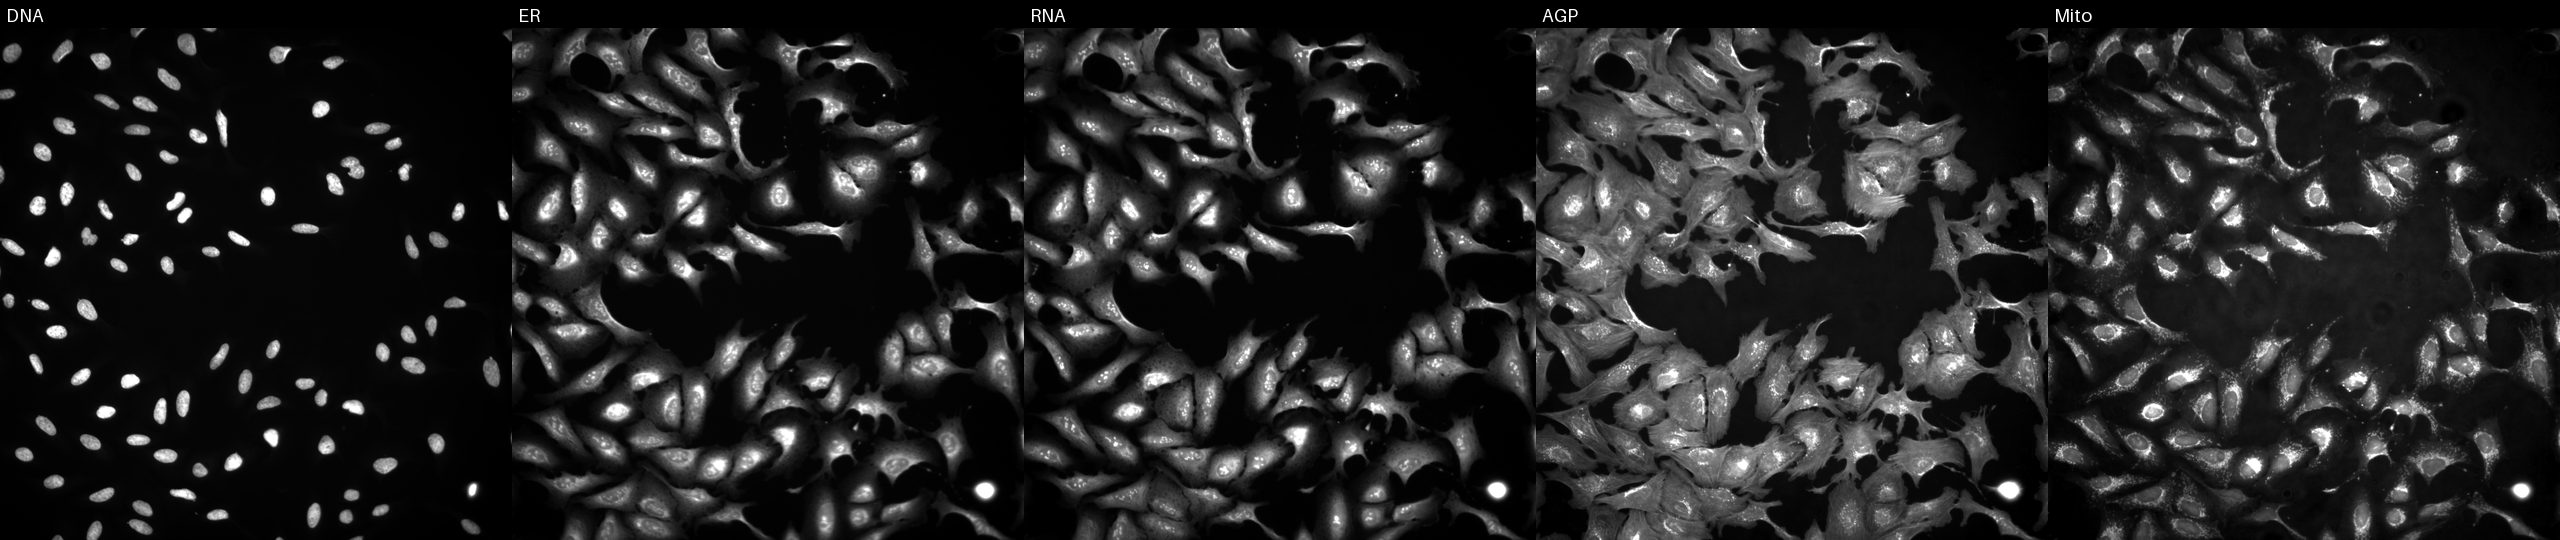
JUMP Cell Painting — ORF plate. U2OS cells transduced with an ORF construct for GRK7 (JUMP id JCP2022_914253). From left to right: DNA (nuclei); ER (endoplasmic reticulum); RNA (nucleoli and cytoplasmic RNA); AGP (actin cytoskeleton, Golgi, and plasma membrane); Mito (mitochondria). Source 4, plate BR00123945, well A17.